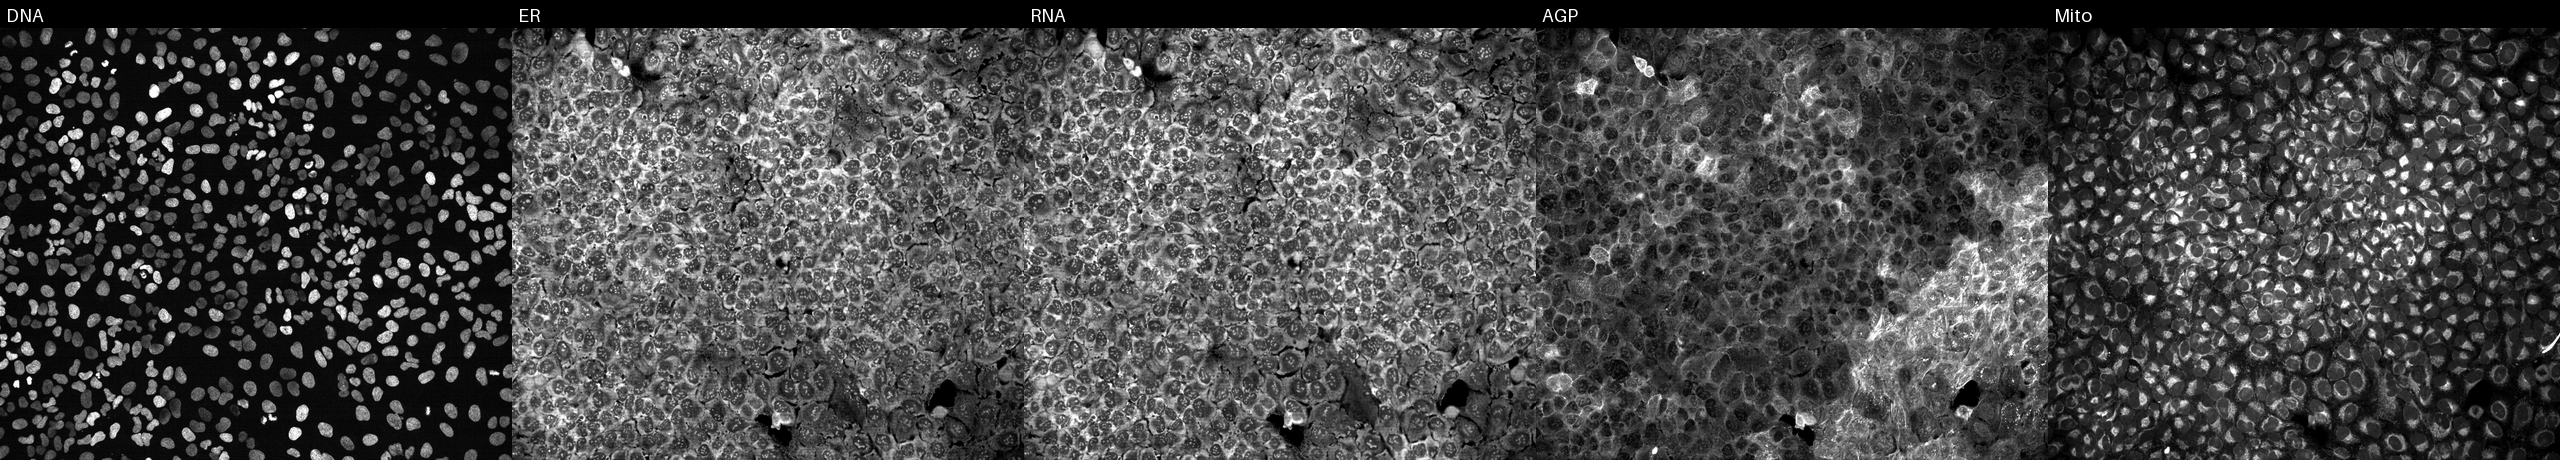
JUMP Cell Painting — CRISPR plate. U2OS cells with a non-targeting CRISPR guide (negative control). From left to right: Hoechst 33342, concanavalin A, SYTO 14, phalloidin and WGA, MitoTracker. Source 13, plate CP-CC9-R2-01, well C23.